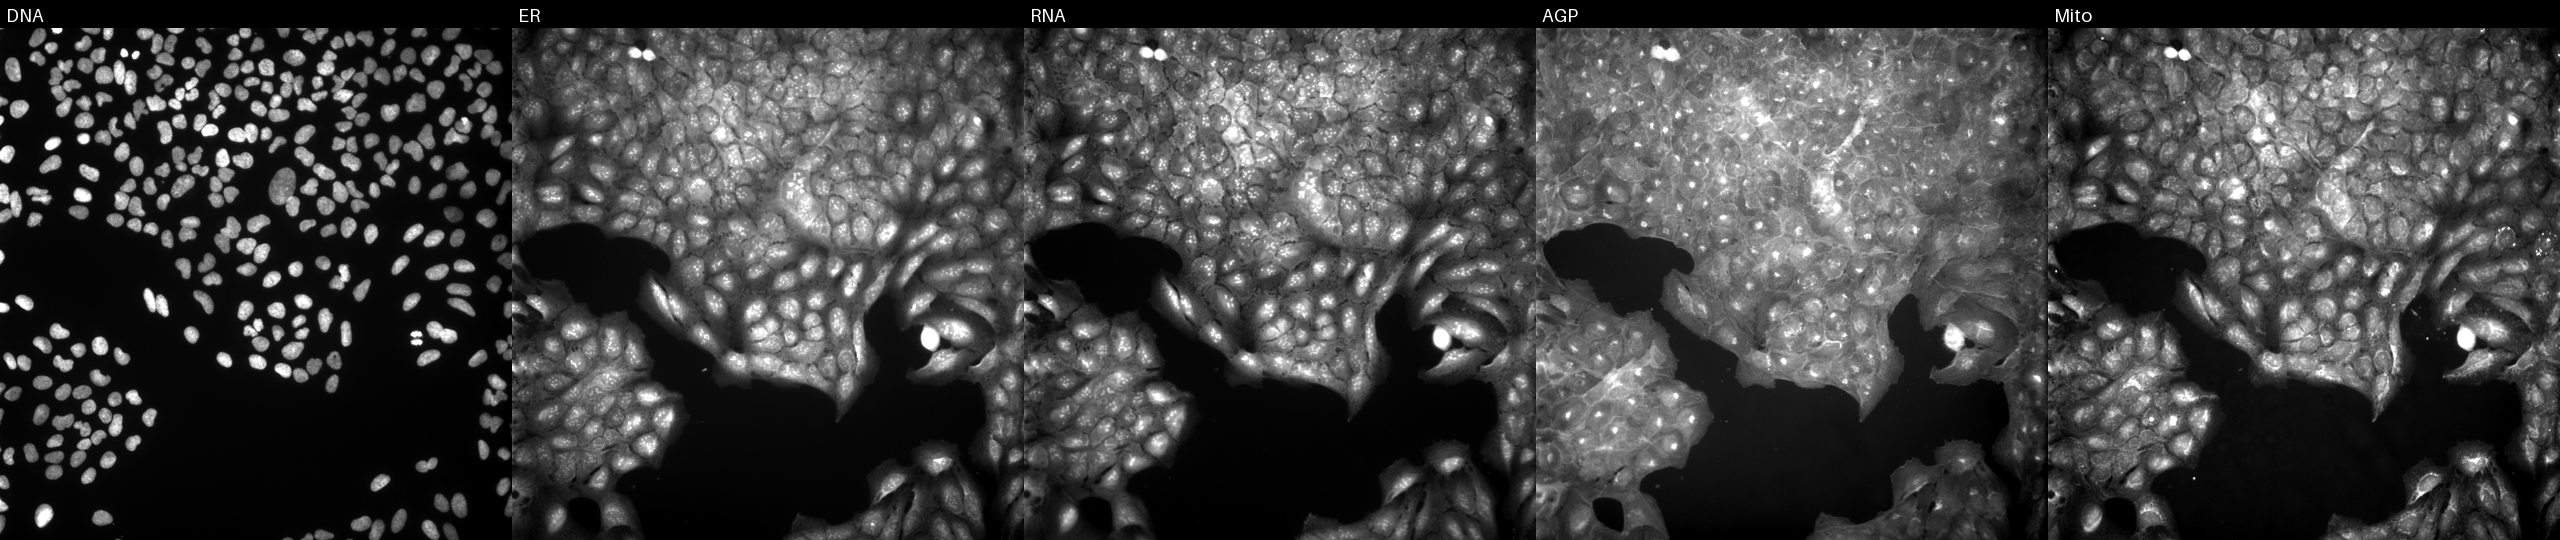
U2OS cells, Cell Painting assay, exposed to DMSO alone as a negative control (JUMP id JCP2022_033924). Channels (left→right): Hoechst 33342, concanavalin A, SYTO 14, phalloidin and WGA, MitoTracker. Each panel is percentile-stretched 16-bit fluorescence. Source 9, plate GR00003381, well H23.